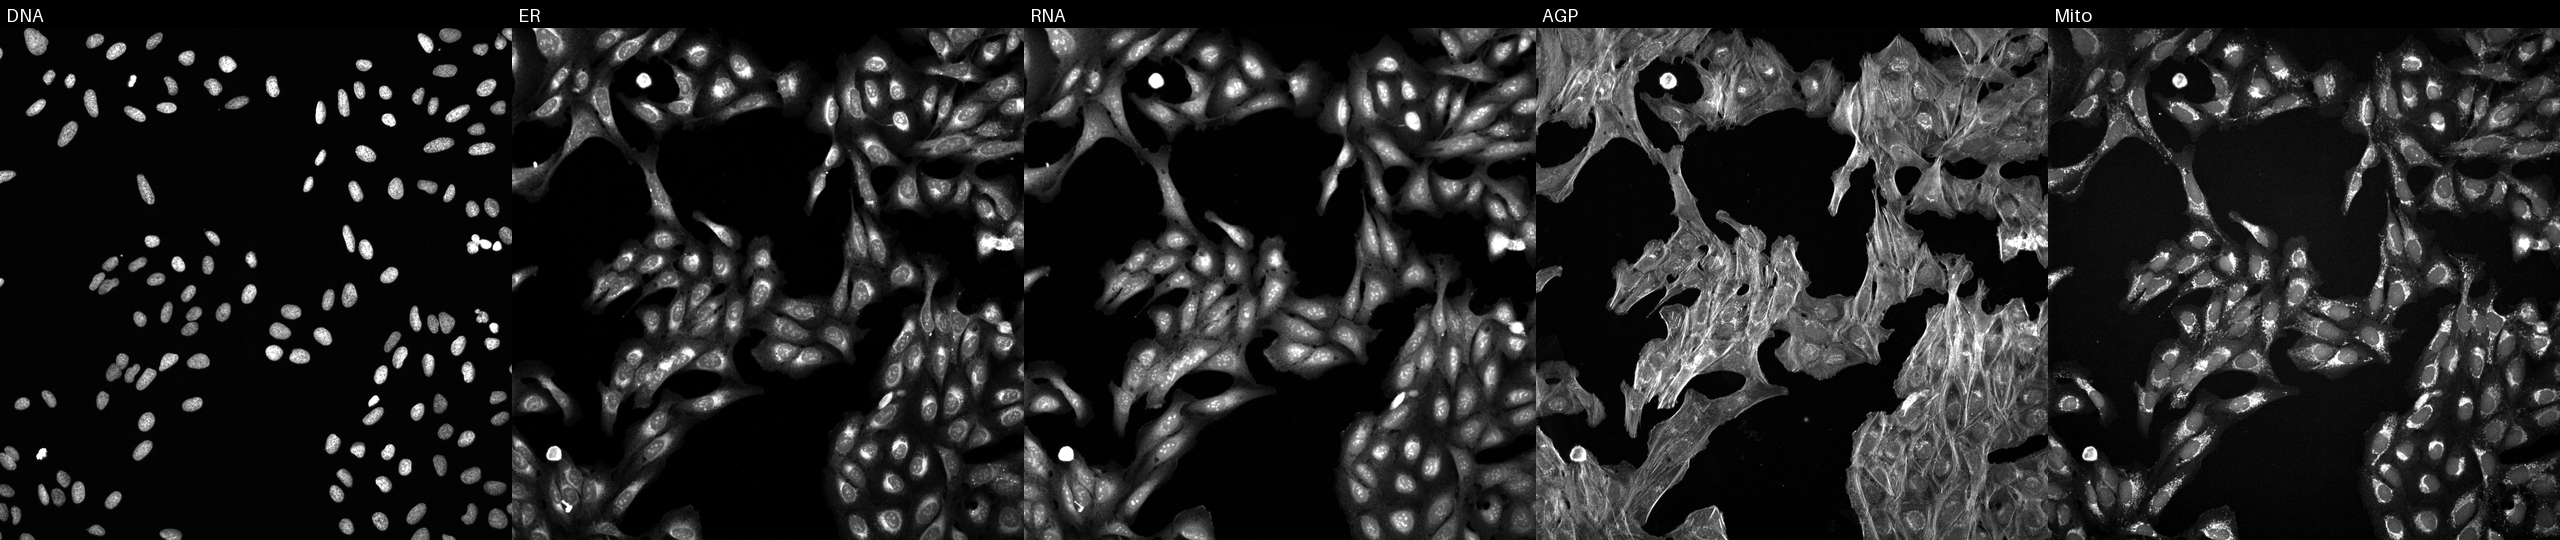
From left to right: Hoechst 33342, concanavalin A, SYTO 14, phalloidin and WGA, MitoTracker. U2OS osteosarcoma cells exposed to a small-molecule compound (JUMP id JCP2022_035296). Cell Painting assay, JUMP-CP dataset.